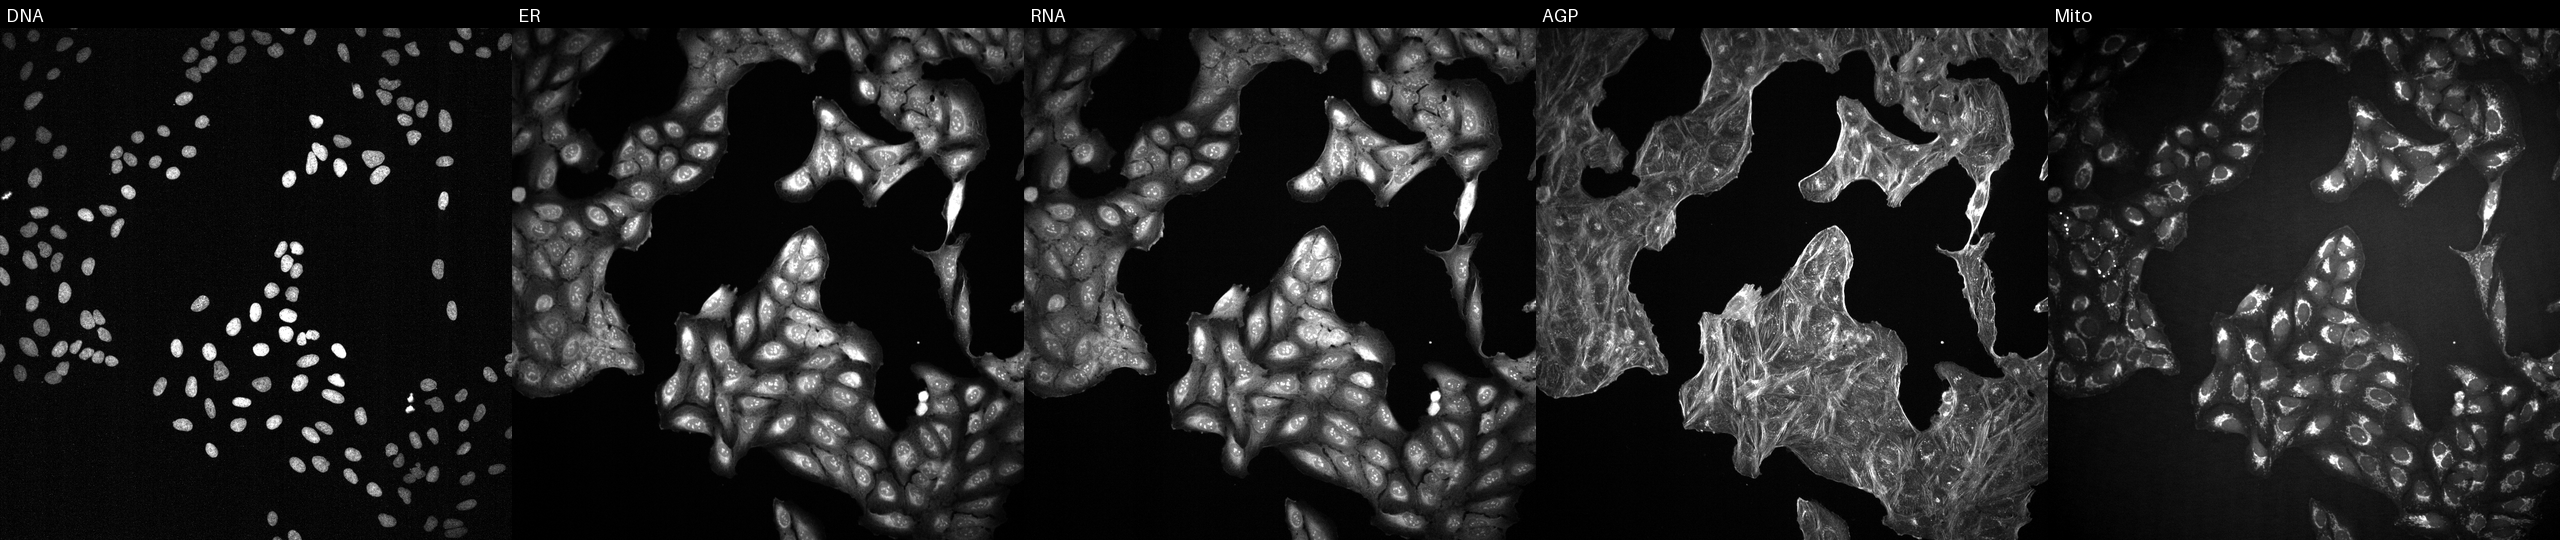
High-content fluorescence microscopy (Cell Painting). Cell line: U2OS. Perturbation: treated with DMSO vehicle only (negative control) (JUMP id JCP2022_033924). From left to right: Hoechst 33342, concanavalin A, SYTO 14, phalloidin and WGA, MitoTracker.